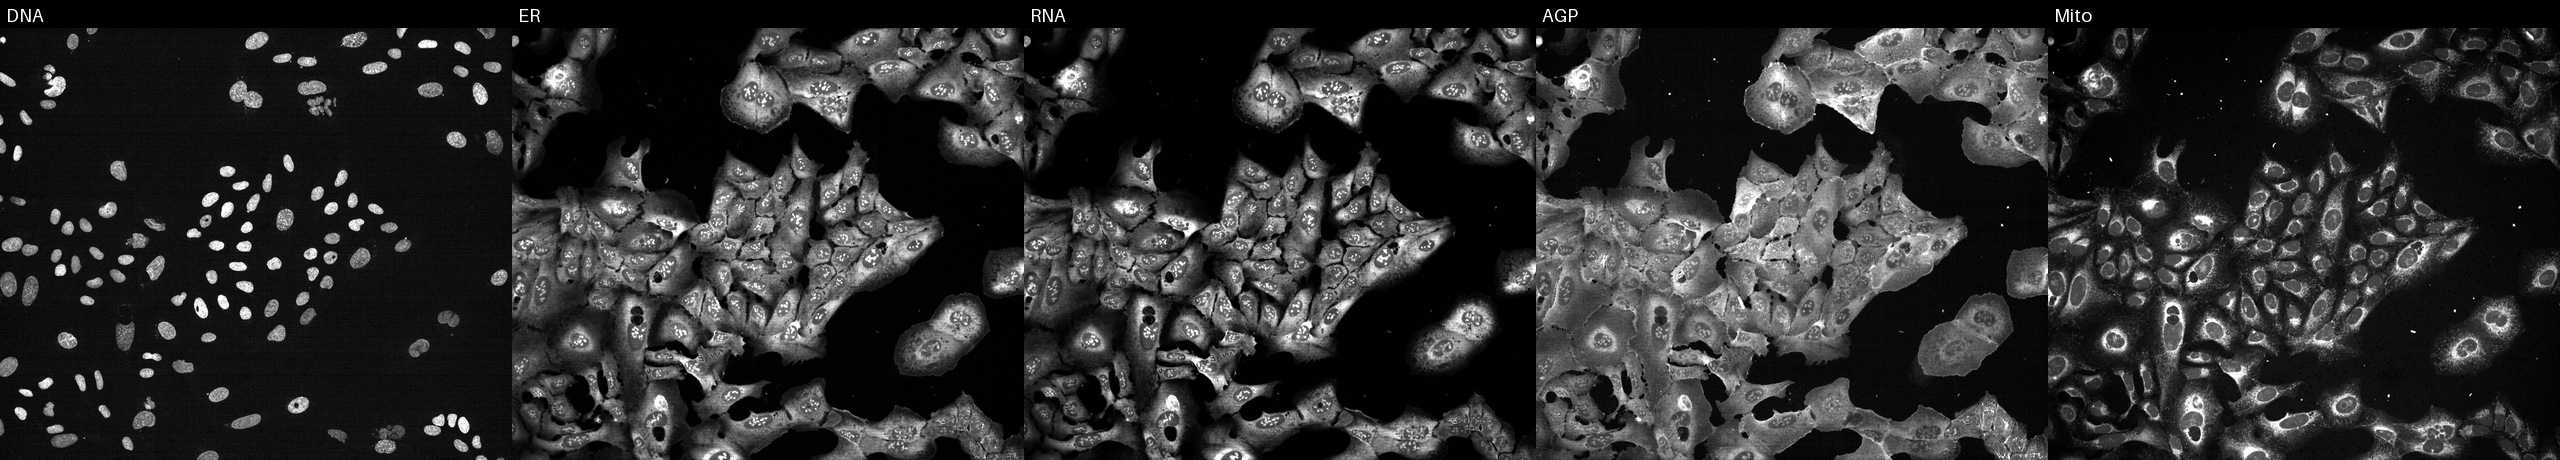
Five-channel Cell Painting image of U2OS cells CRISPR-edited to disrupt DNA2. The five panels, left to right, show Hoechst 33342, concanavalin A, SYTO 14, phalloidin and WGA, MitoTracker. Source 13, plate CP-CC9-R3-01, well F14.